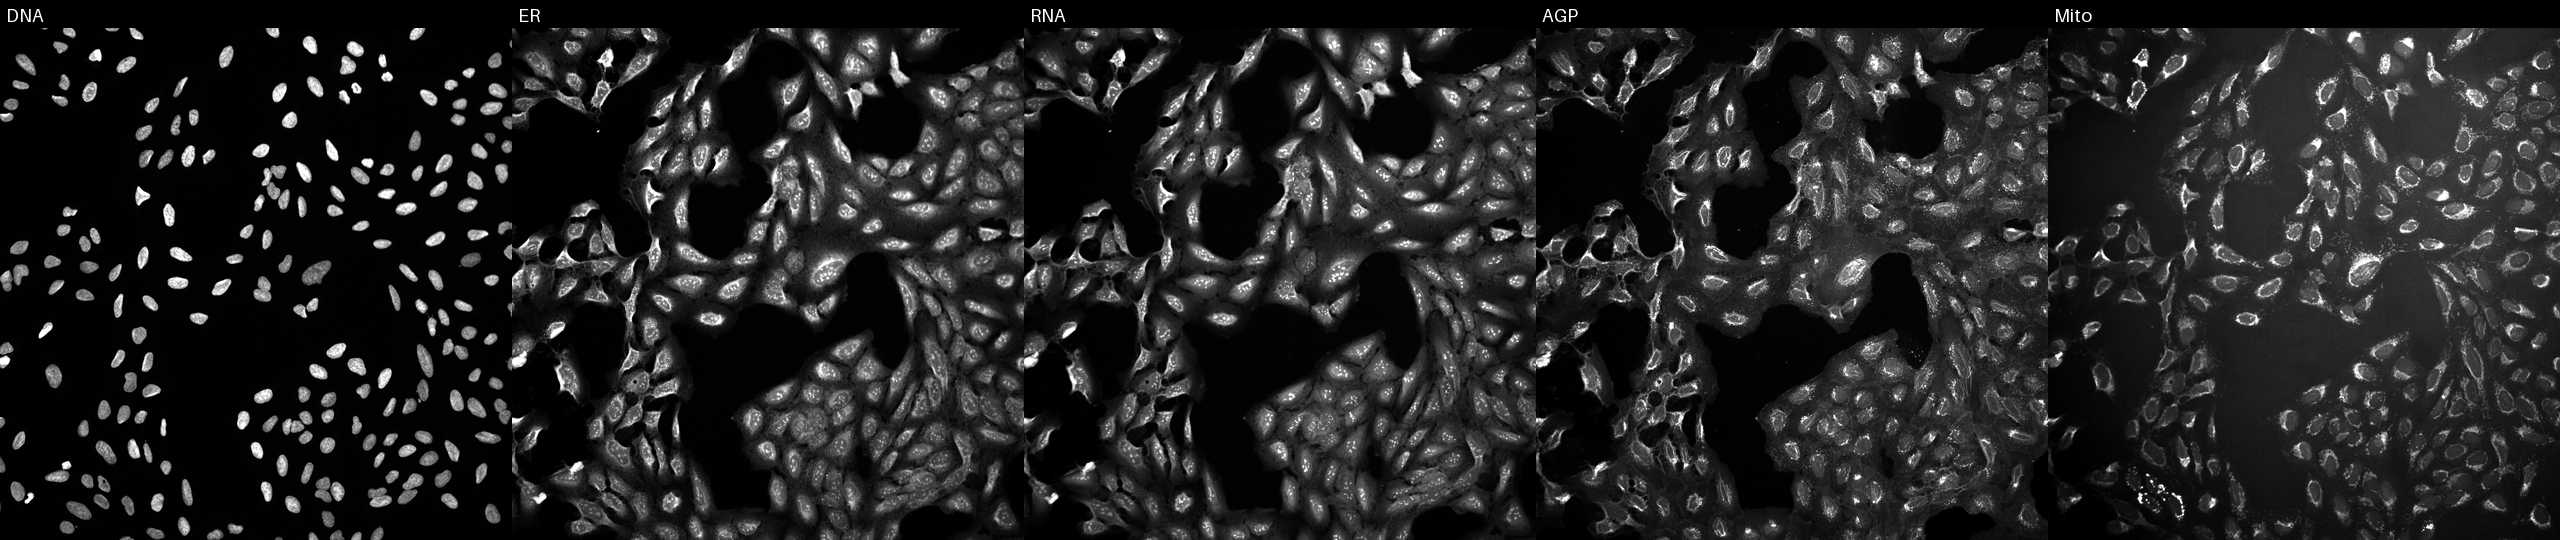
Panels show, left to right, DNA, ER, RNA, AGP, and Mito. U2OS osteosarcoma cells treated with a small-molecule compound (InChIKey CKTSBUTUHBMZGZ-UHFFFAOYSA-N) (JUMP id JCP2022_011759). Cell Painting assay, JUMP-CP dataset.